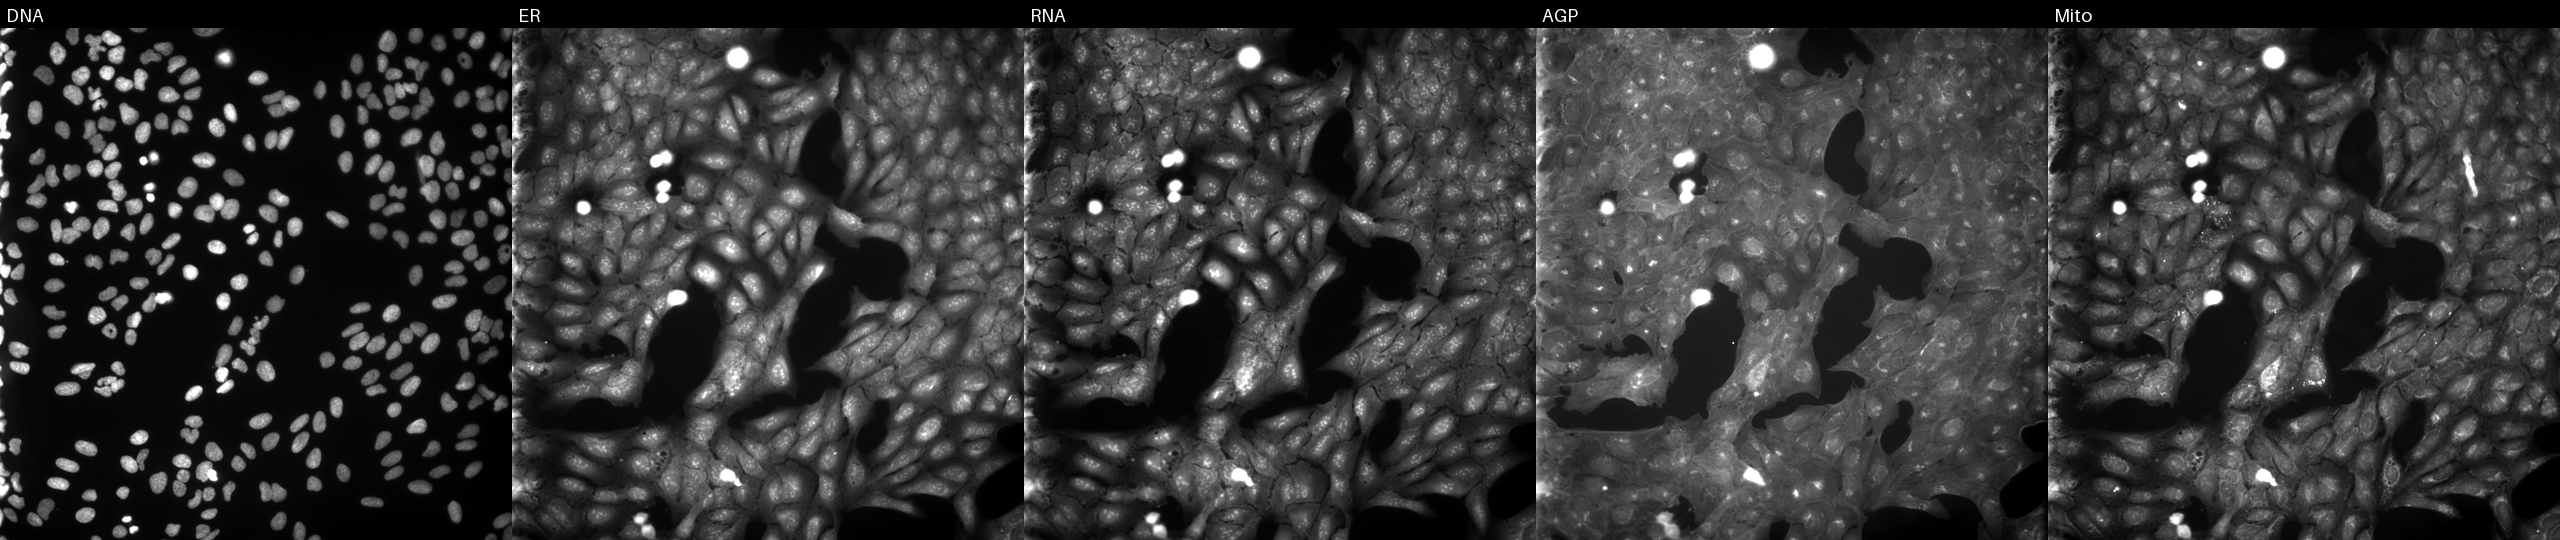
U2OS cells, Cell Painting assay, exposed to a small-molecule compound (InChIKey RALBTYUFRQPFPB-UHFFFAOYSA-N) (JUMP id JCP2022_077077). From left to right: DNA, ER, RNA, AGP, and Mito. Each panel is percentile-stretched 16-bit fluorescence.